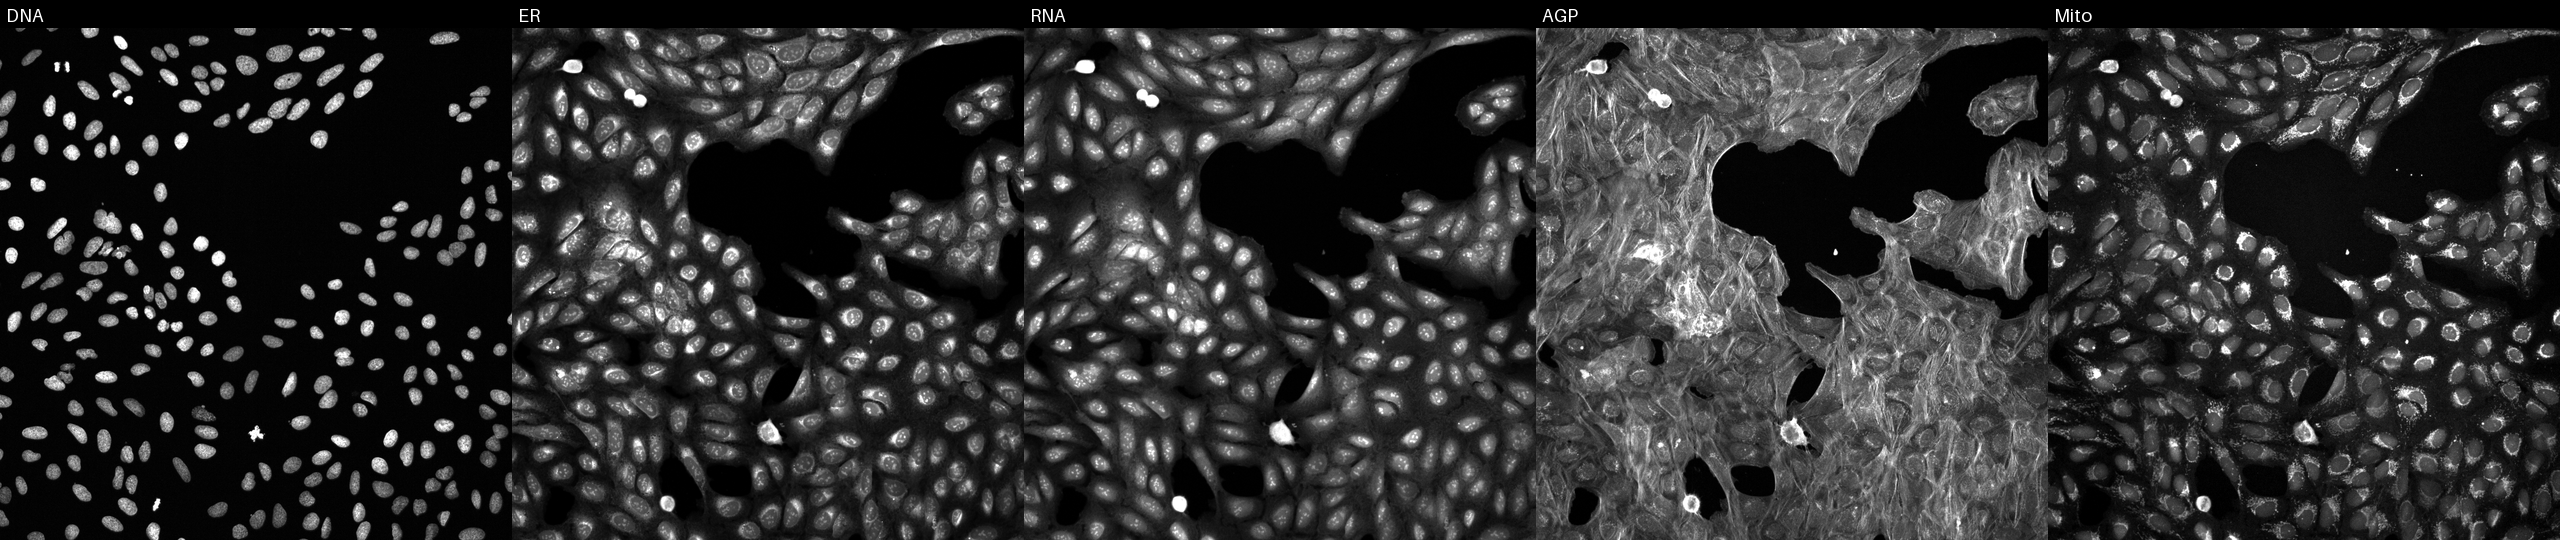
High-content fluorescence microscopy (Cell Painting). Cell line: U2OS. Perturbation: treated with DMSO vehicle only (negative control) (JUMP id JCP2022_033924). Channels (left→right): DNA (nuclei); ER (endoplasmic reticulum); RNA (nucleoli and cytoplasmic RNA); AGP (actin cytoskeleton, Golgi, and plasma membrane); Mito (mitochondria).